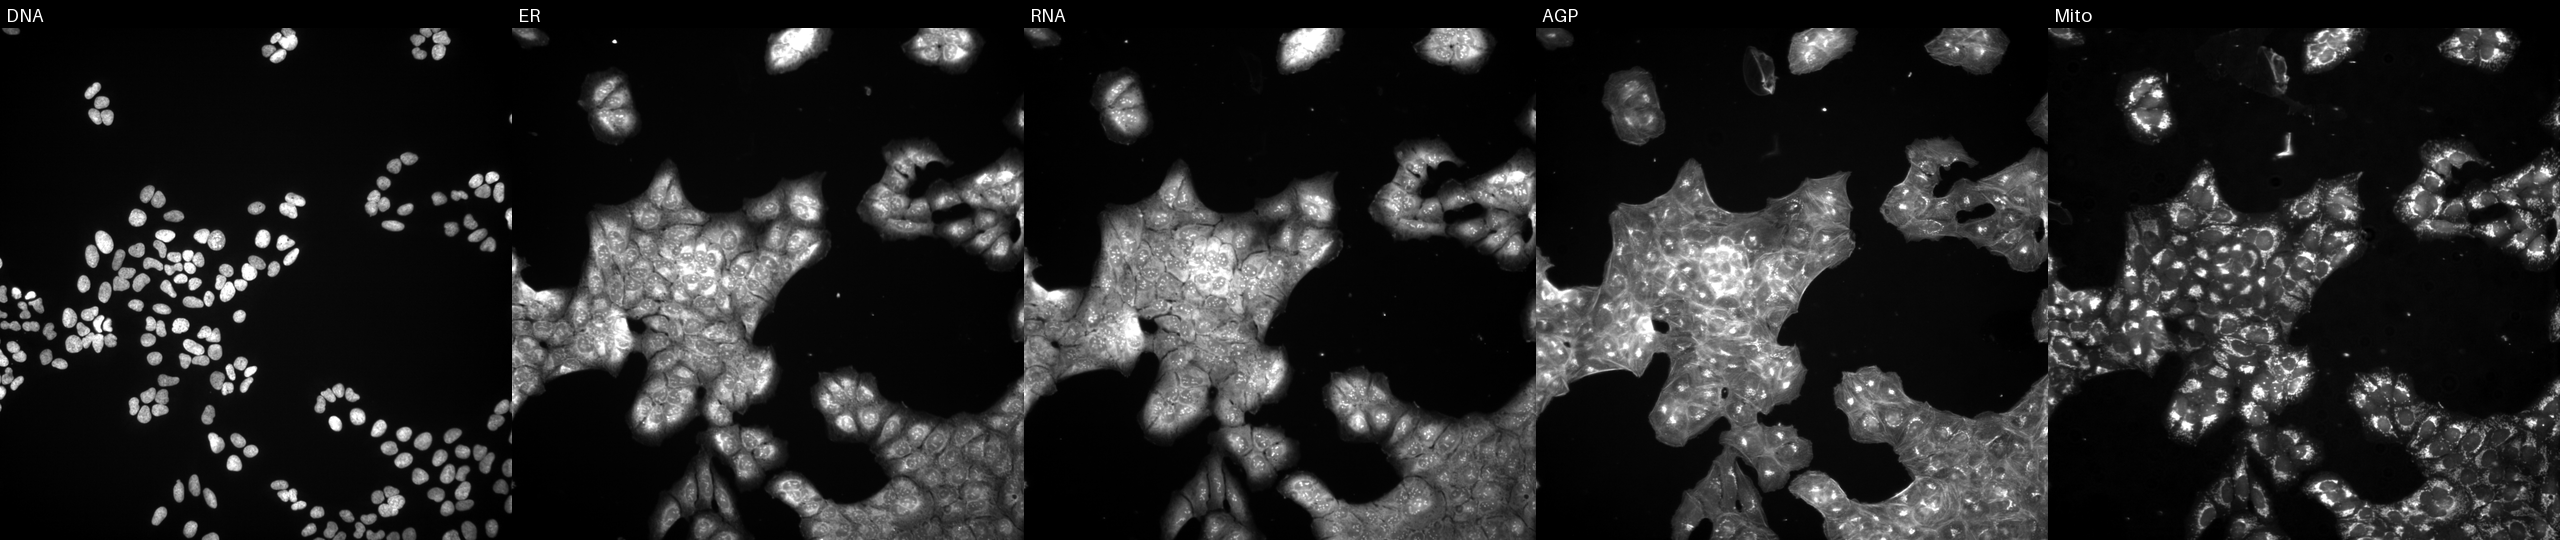
This image strip shows the five Cell Painting channels for a single field of U2OS cells perturbed with a small-molecule compound (InChIKey ZVPDNRVYHLRXLX-UHFFFAOYSA-N) [SMILES: Cc1ccc(-c2nn(C(C)(C)C)c3[nH]cnc(=N)c23)cc1] (JUMP id JCP2022_115963). The five panels, left to right, show DNA, ER, RNA, AGP, and Mito.